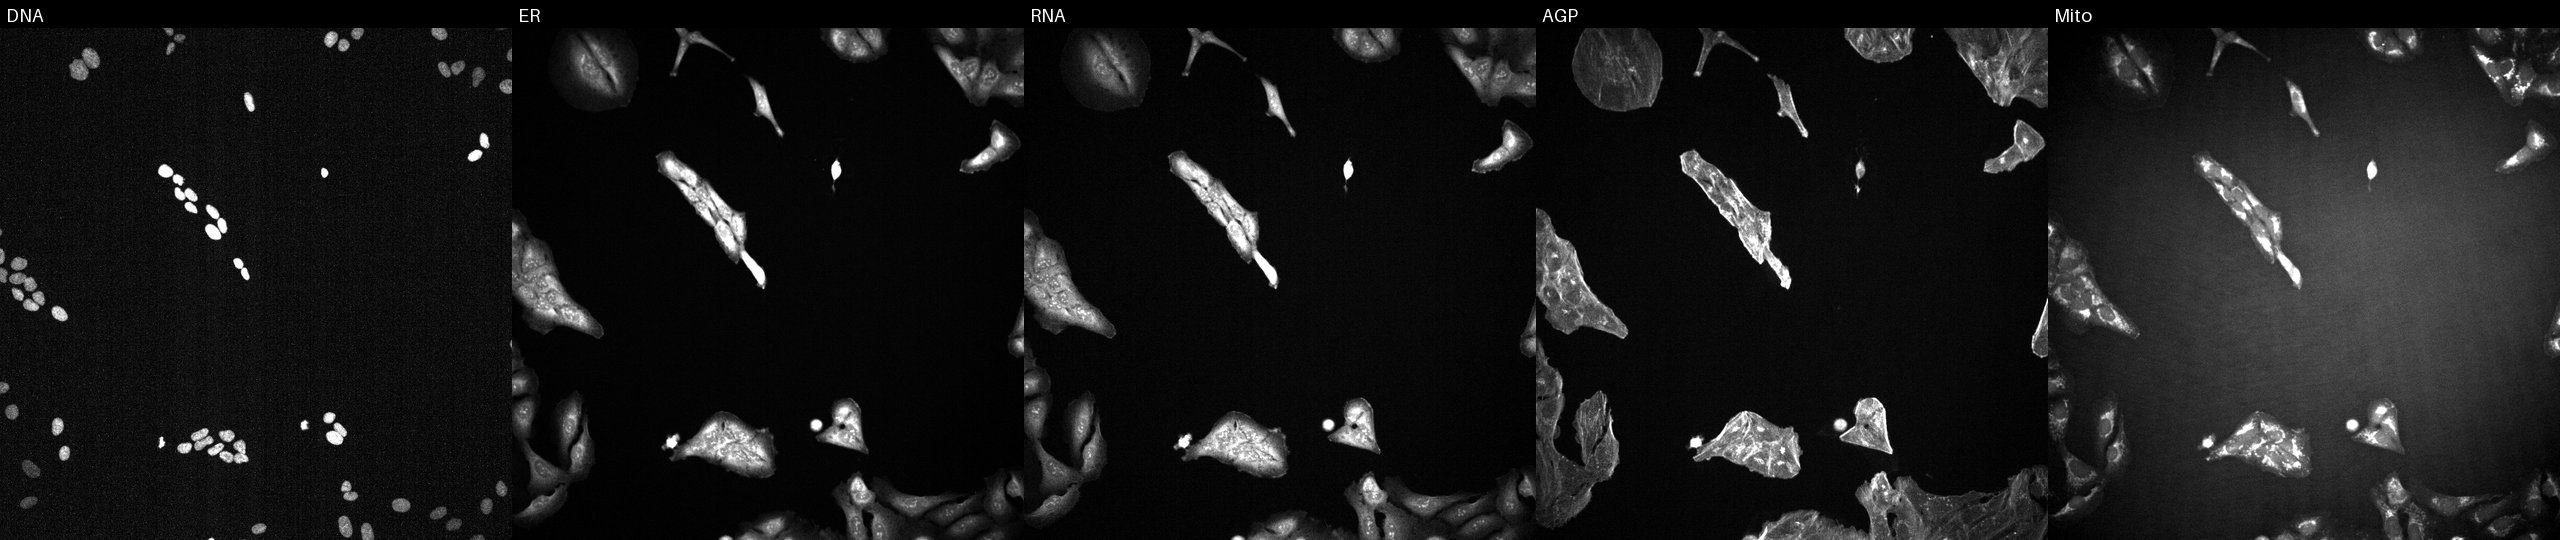
U2OS cells, Cell Painting assay, perturbed with a small-molecule compound. Panels show, left to right, Hoechst 33342, concanavalin A, SYTO 14, phalloidin and WGA, MitoTracker. Each panel is percentile-stretched 16-bit fluorescence. Source 2, plate 1053599503, well B16.